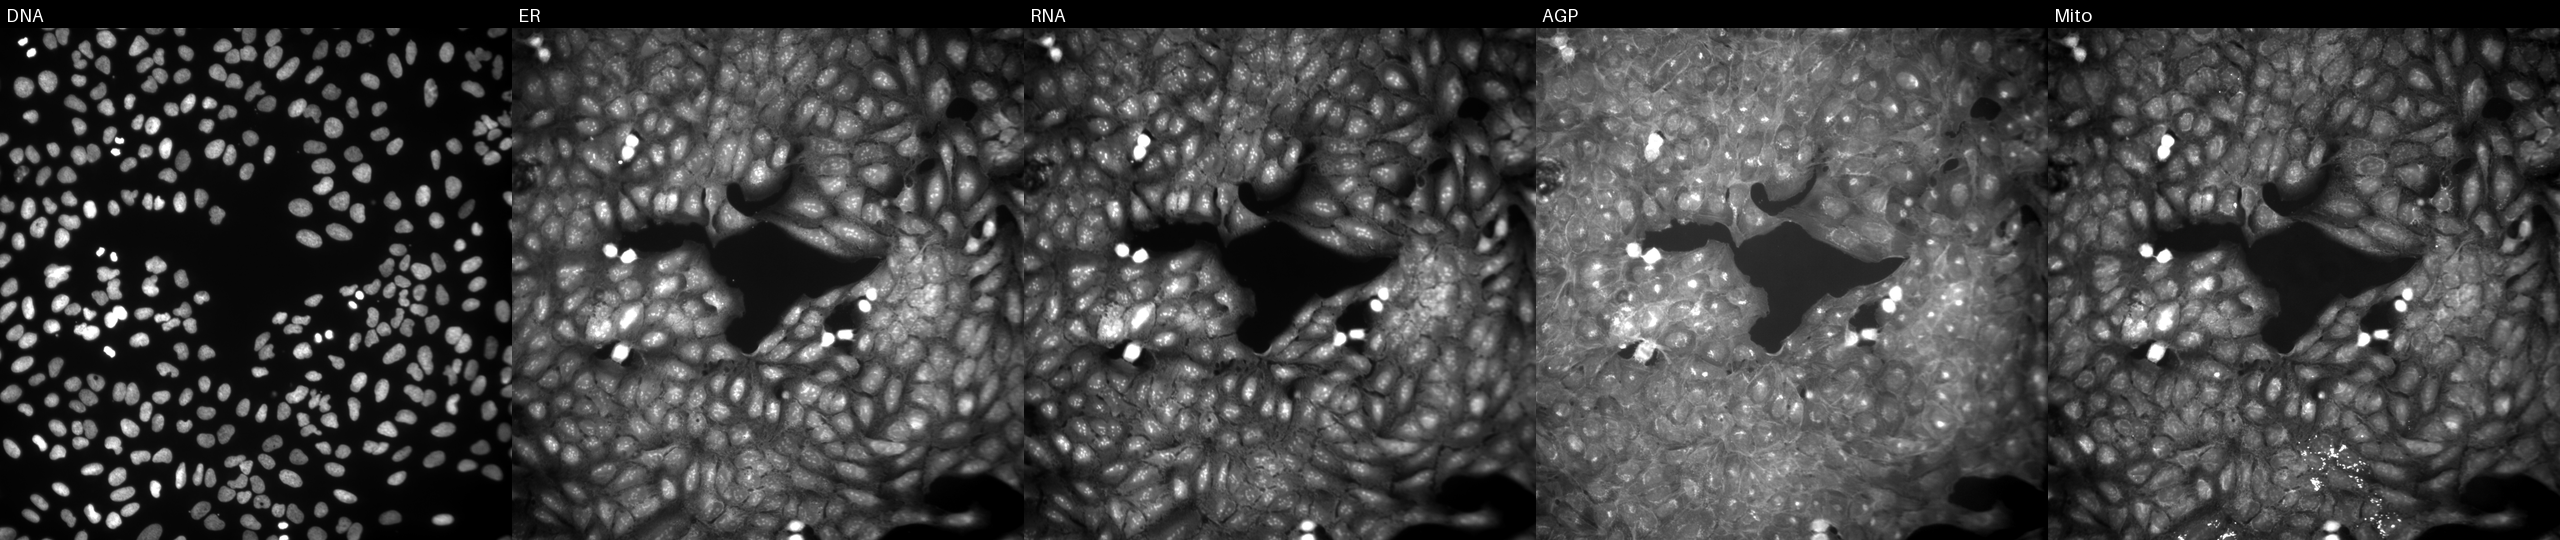
U2OS cells, Cell Painting assay, perturbed with a small-molecule compound. The five panels, left to right, show Hoechst 33342, concanavalin A, SYTO 14, phalloidin and WGA, MitoTracker. Each panel is percentile-stretched 16-bit fluorescence. Source 9, plate GR00003381, well A45.